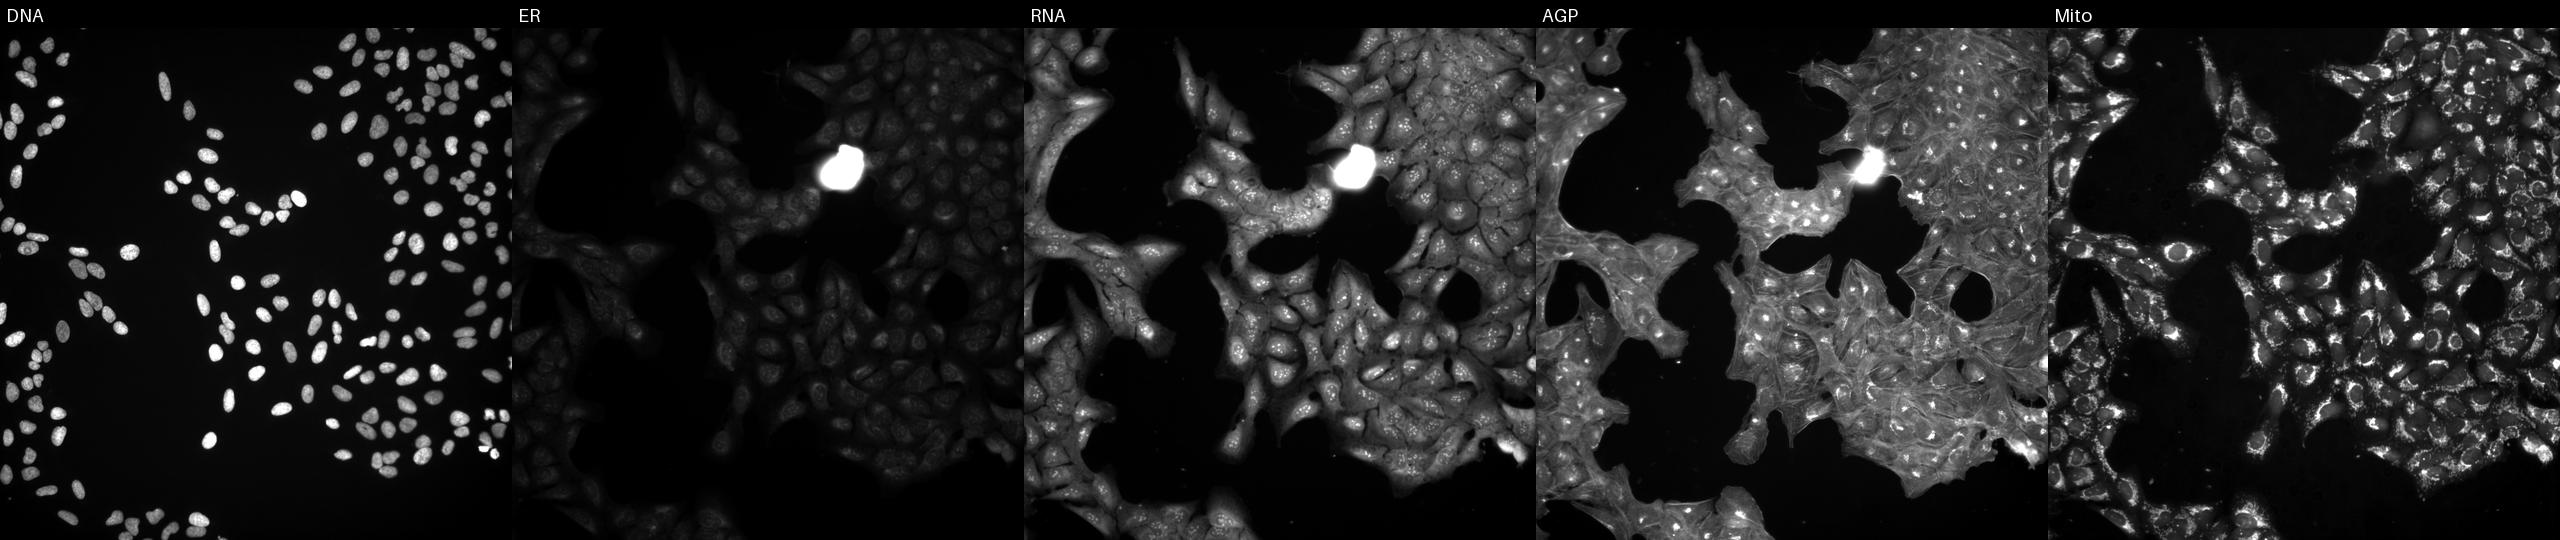
Five-channel Cell Painting image of U2OS cells exposed to a small-molecule compound (InChIKey DPPHDJLYFNPBRT-UHFFFAOYSA-N) (JUMP id JCP2022_017416). The five panels, left to right, show Hoechst 33342, concanavalin A, SYTO 14, phalloidin and WGA, MitoTracker. Source 3, plate BR5867a3, well O03.